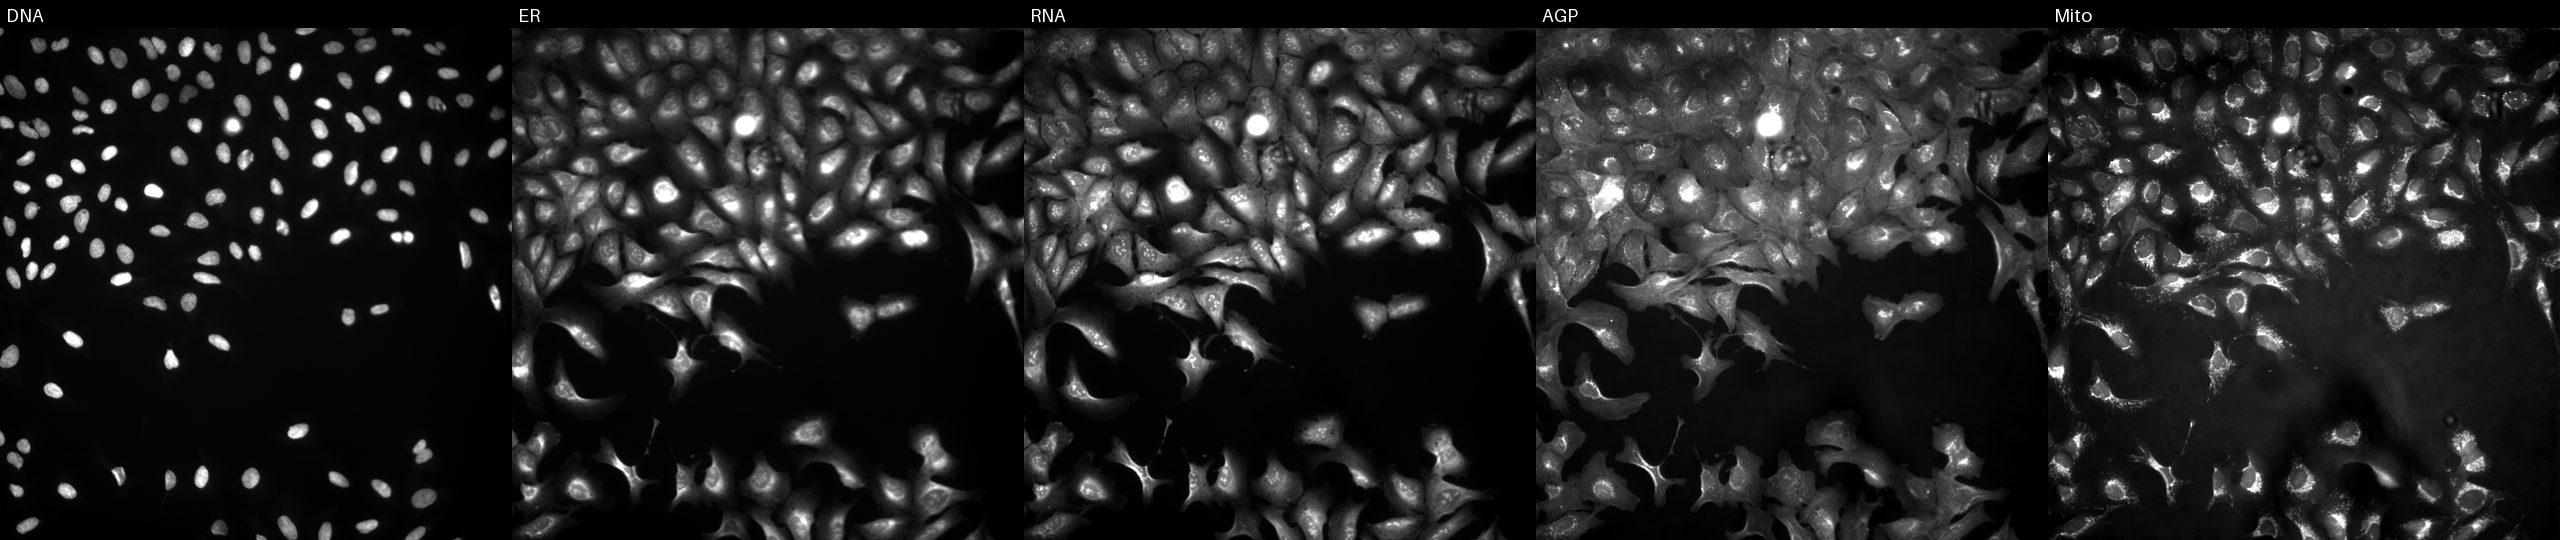
From left to right: DNA, ER, RNA, AGP, and Mito. U2OS osteosarcoma cells overexpressing LRRN2 via ORF transduction (JUMP id JCP2022_907113). Cell Painting assay, JUMP-CP dataset.